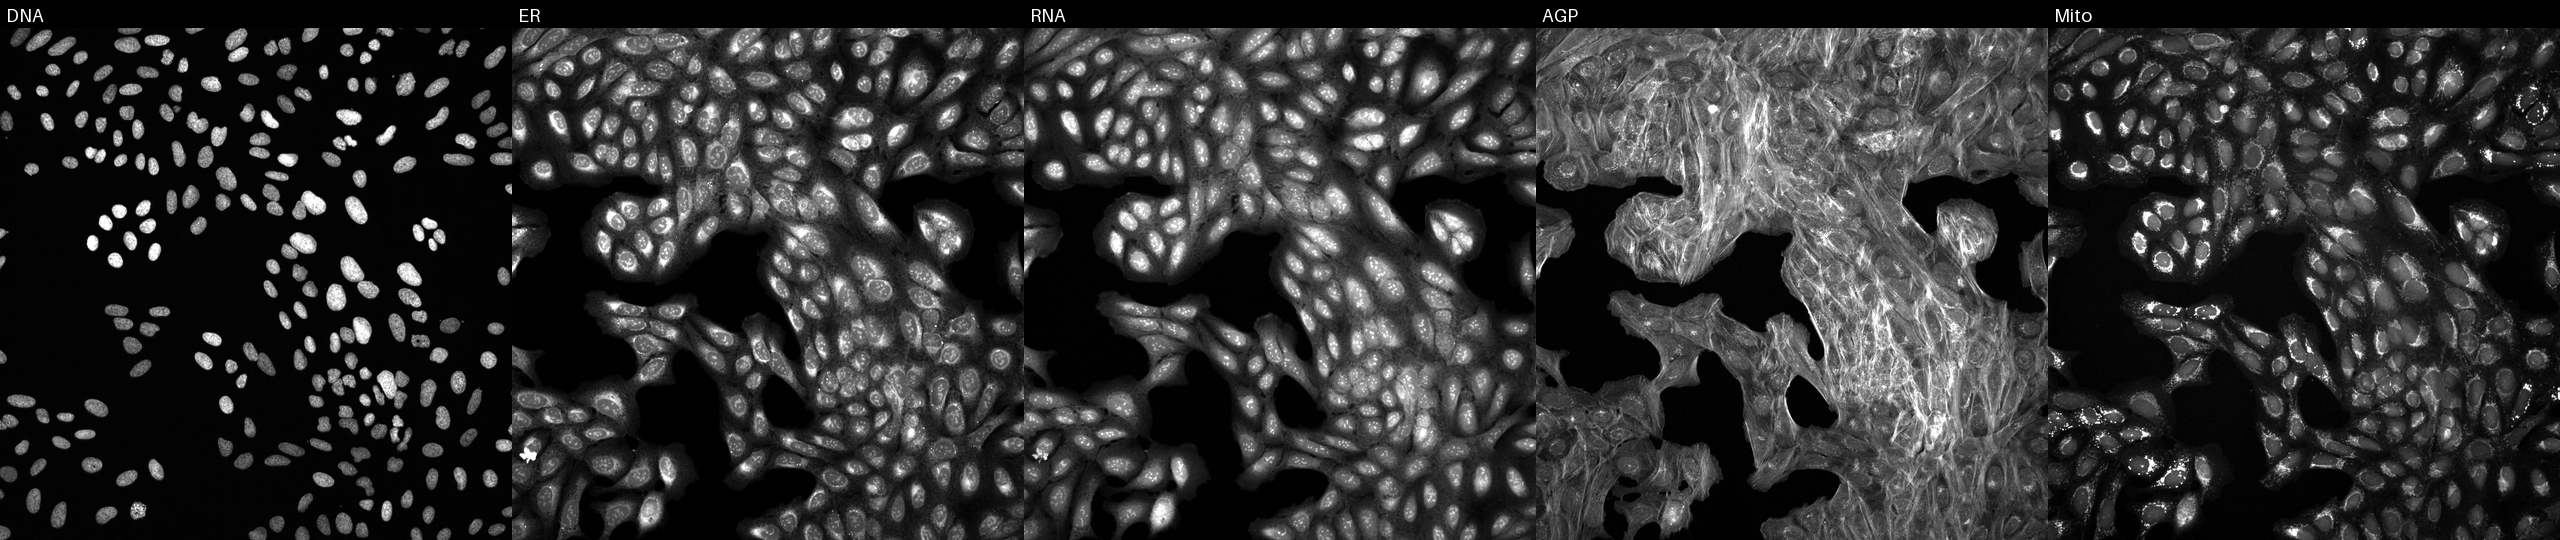
High-content fluorescence microscopy (Cell Painting). Cell line: U2OS. Perturbation: treated with a small-molecule compound (InChIKey NOIIUHRQUVNIDD-UHFFFAOYSA-N). The five panels, left to right, show DNA, ER, RNA, AGP, and Mito.